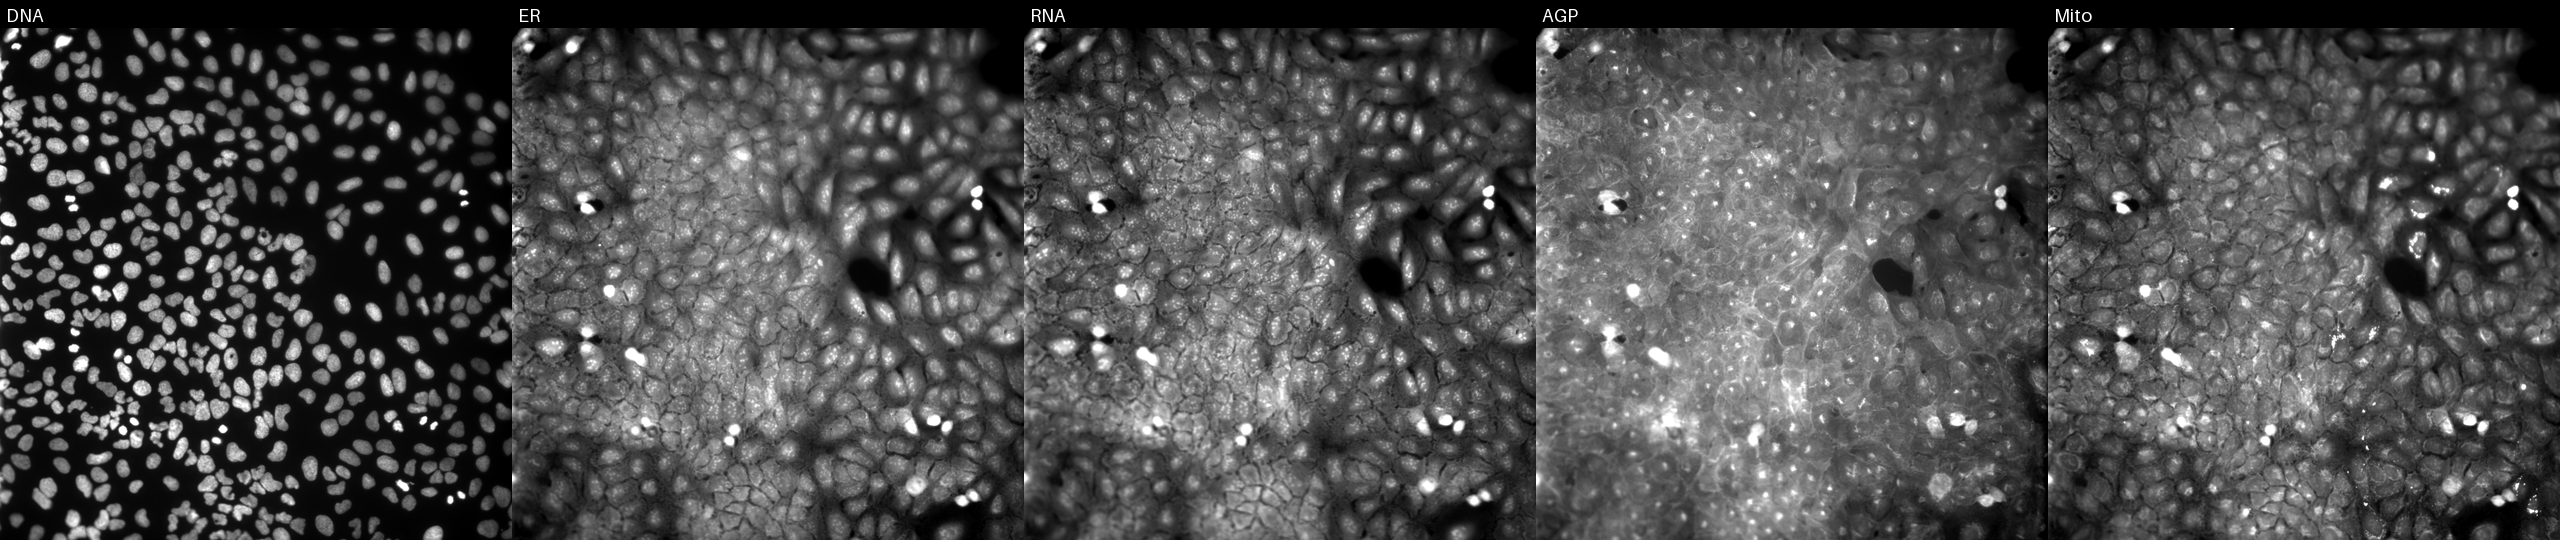
High-content fluorescence microscopy (Cell Painting). Cell line: U2OS. Perturbation: exposed to a small-molecule compound (InChIKey OBZXYDODYRPOEU-UHFFFAOYSA-N) (JUMP id JCP2022_062841). From left to right: Hoechst 33342, concanavalin A, SYTO 14, phalloidin and WGA, MitoTracker. Source 9, plate GR00003381, well AC07.